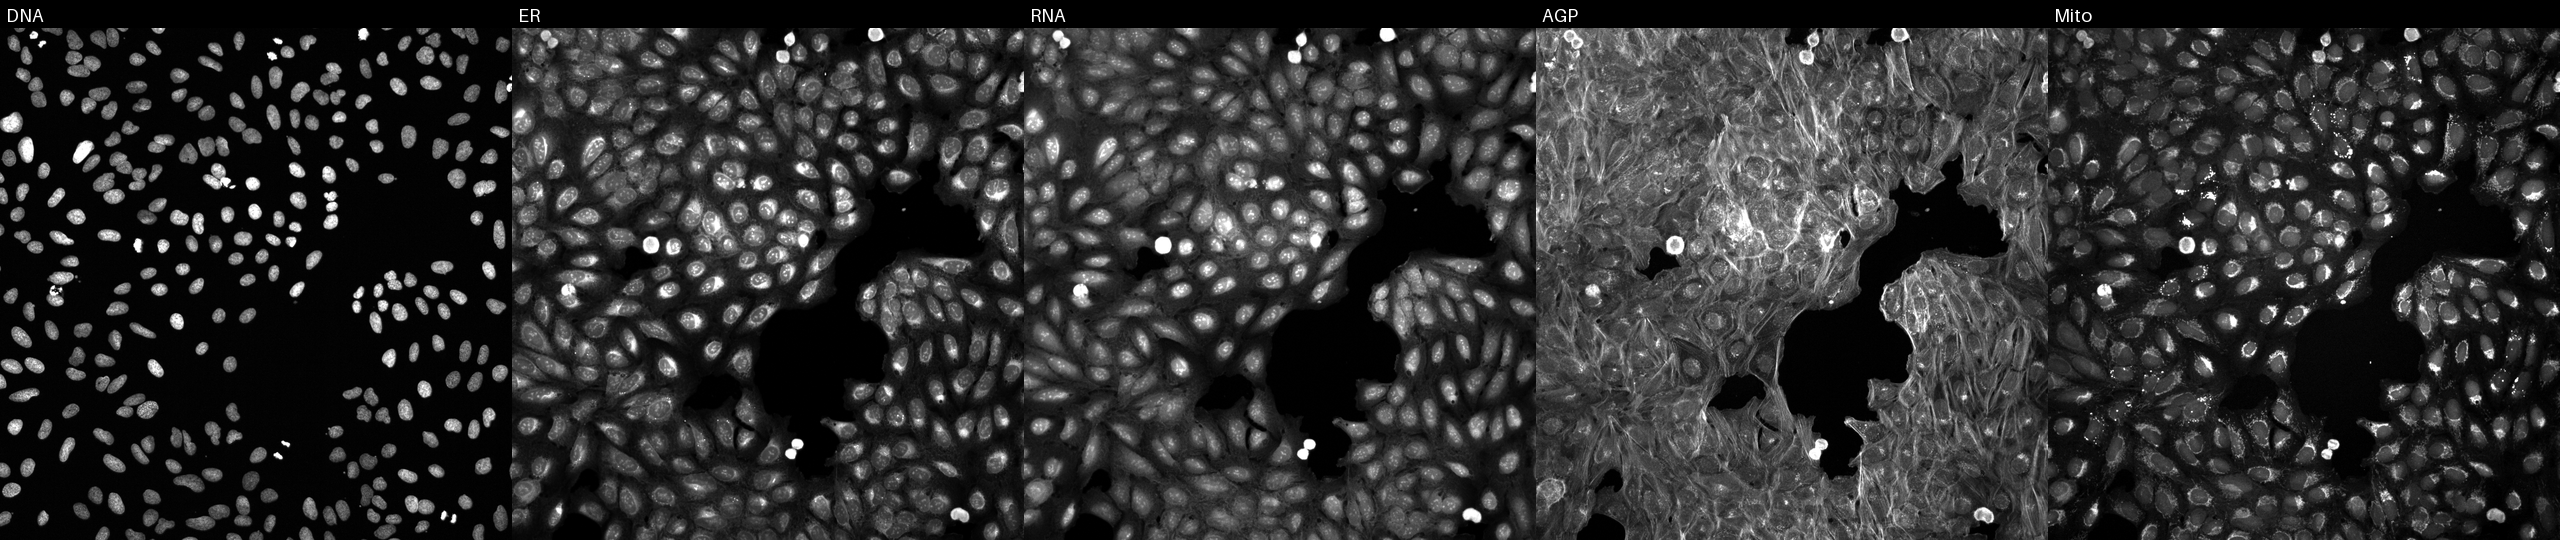
Five-channel Cell Painting image of U2OS cells perturbed with a small-molecule compound (InChIKey QFWCYNPOPKQOKV-UHFFFAOYSA-N) [SMILES: COc1cccc(-c2cc(=O)c3ccccc3o2)c1N]. Channels (left→right): DNA, ER, RNA, AGP, and Mito. Source 6, plate 110000294901, well E03.